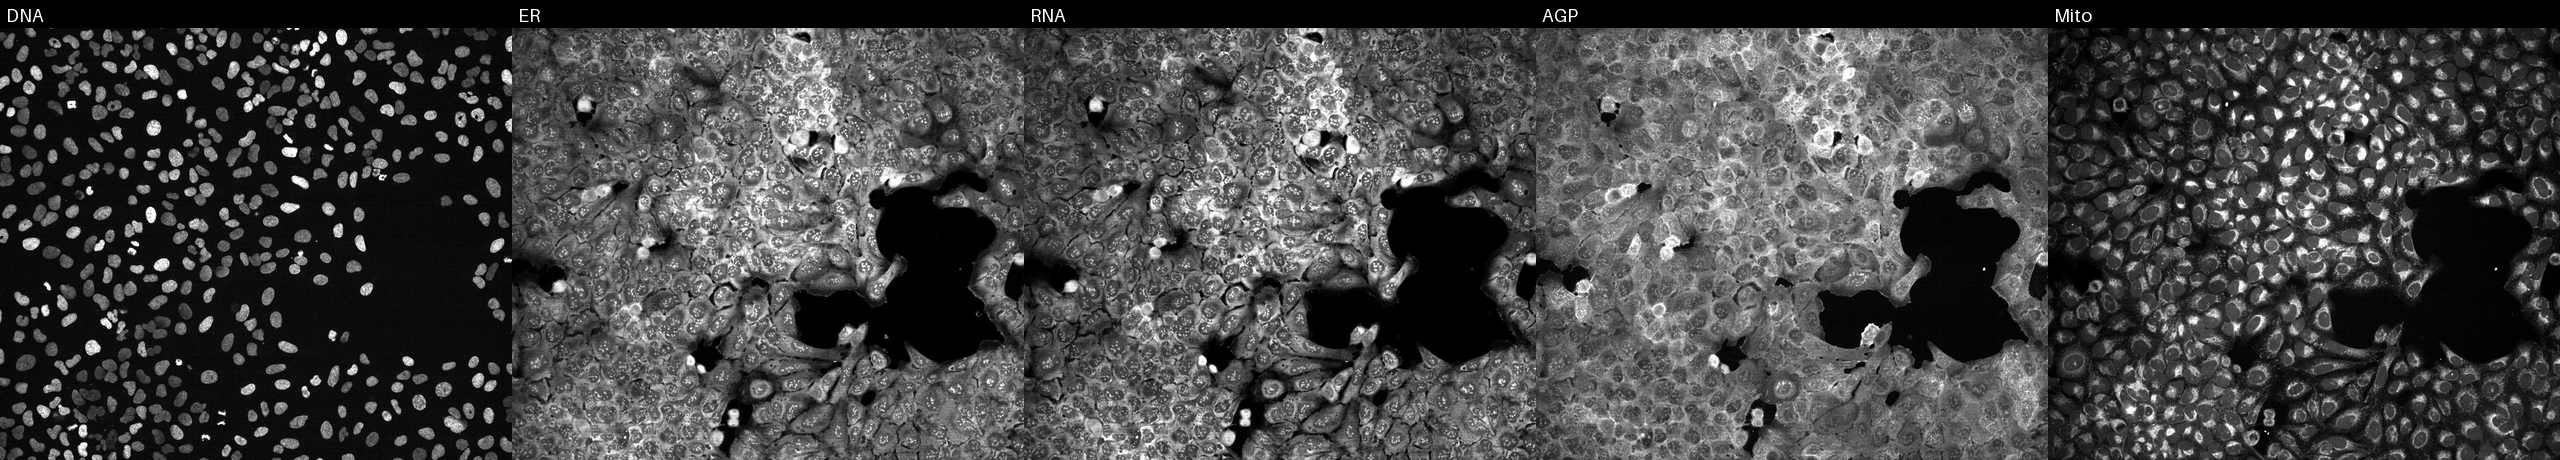
Five-channel Cell Painting image of U2OS cells CRISPR-edited to disrupt FGA (JUMP id JCP2022_802372). Panels show, left to right, DNA, ER, RNA, AGP, and Mito.